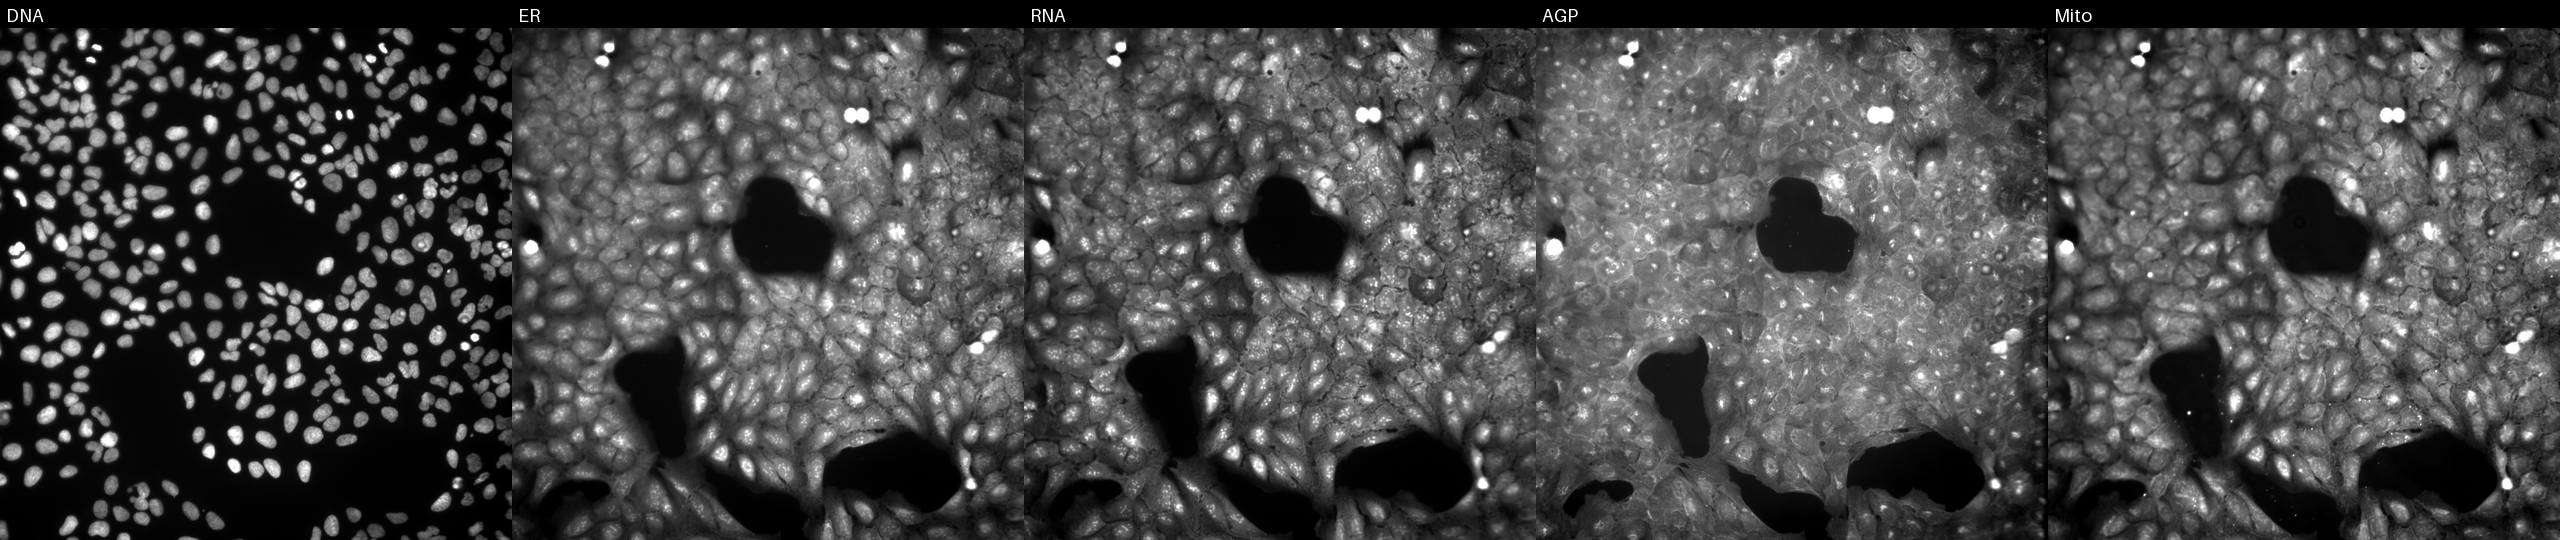
From left to right: DNA (nuclei); ER (endoplasmic reticulum); RNA (nucleoli and cytoplasmic RNA); AGP (actin cytoskeleton, Golgi, and plasma membrane); Mito (mitochondria). U2OS osteosarcoma cells treated with a small-molecule compound (InChIKey OZBUVGDDVYJNJG-UHFFFAOYSA-N) (JUMP id JCP2022_067054). Cell Painting assay, JUMP-CP dataset. Source 9, plate GR00003382, well R42.